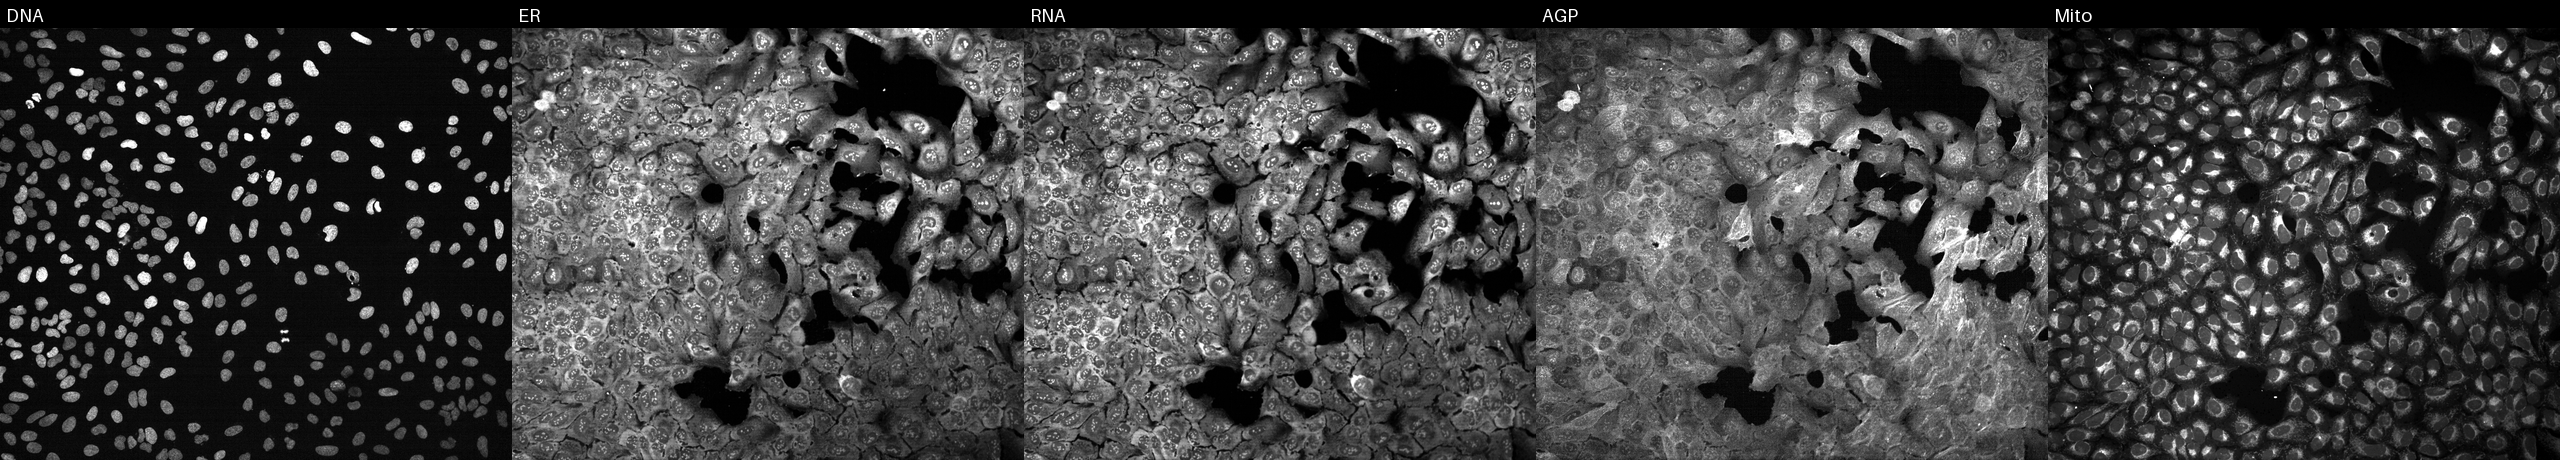
This image strip shows the five Cell Painting channels for a single field of U2OS cells following CRISPR knockout of CYP26B1 (JUMP id JCP2022_801628). Channels (left→right): Hoechst 33342, concanavalin A, SYTO 14, phalloidin and WGA, MitoTracker.